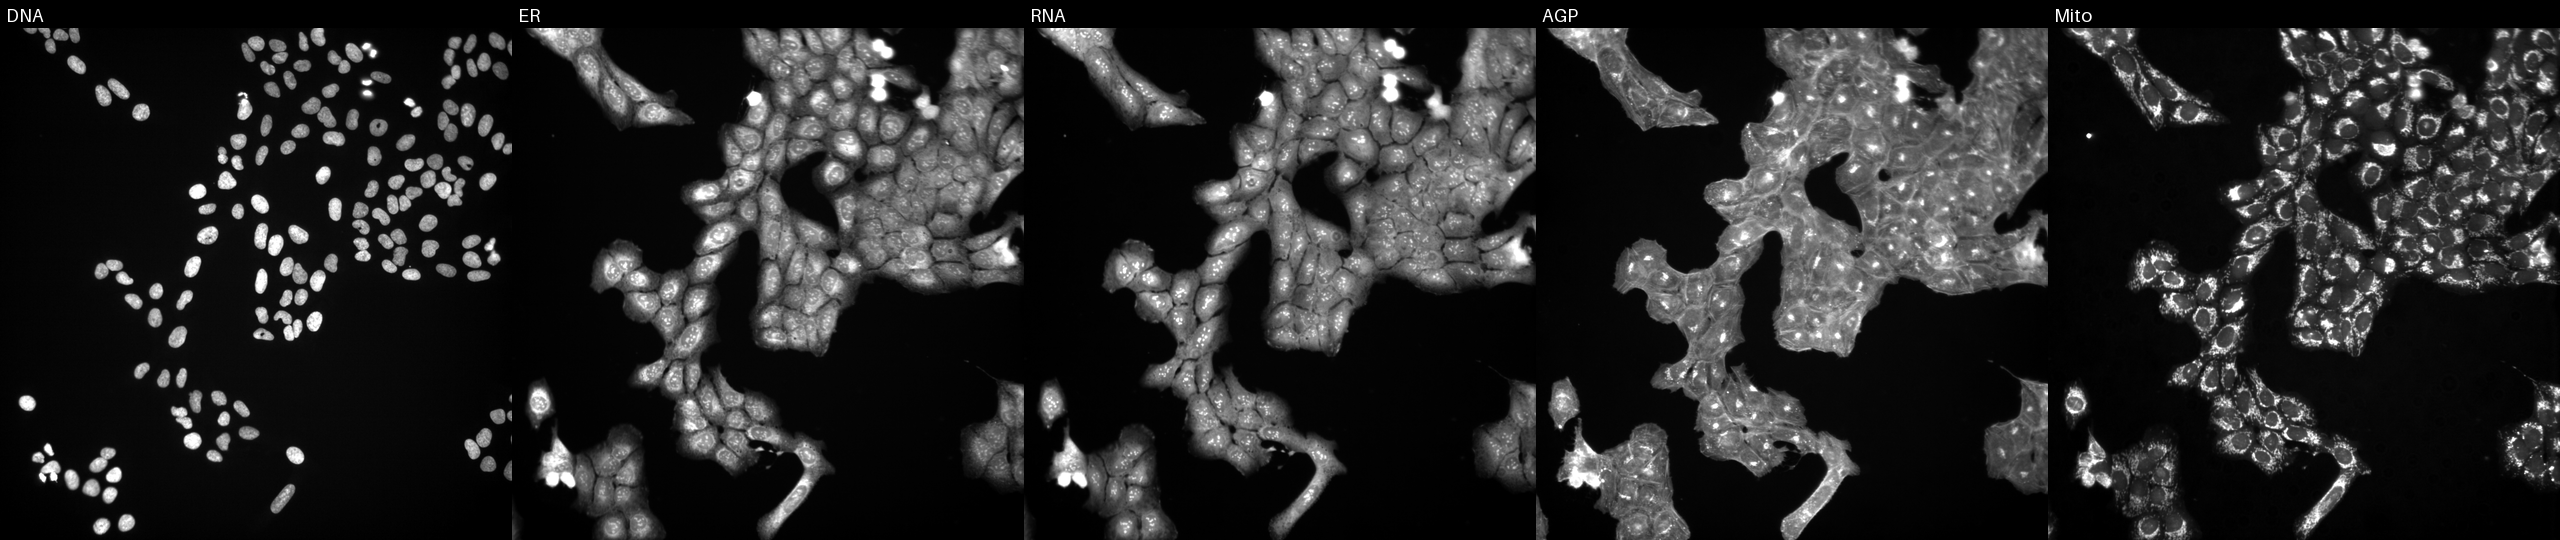
Five-channel Cell Painting image of U2OS cells exposed to a small-molecule compound. From left to right: Hoechst 33342, concanavalin A, SYTO 14, phalloidin and WGA, MitoTracker.